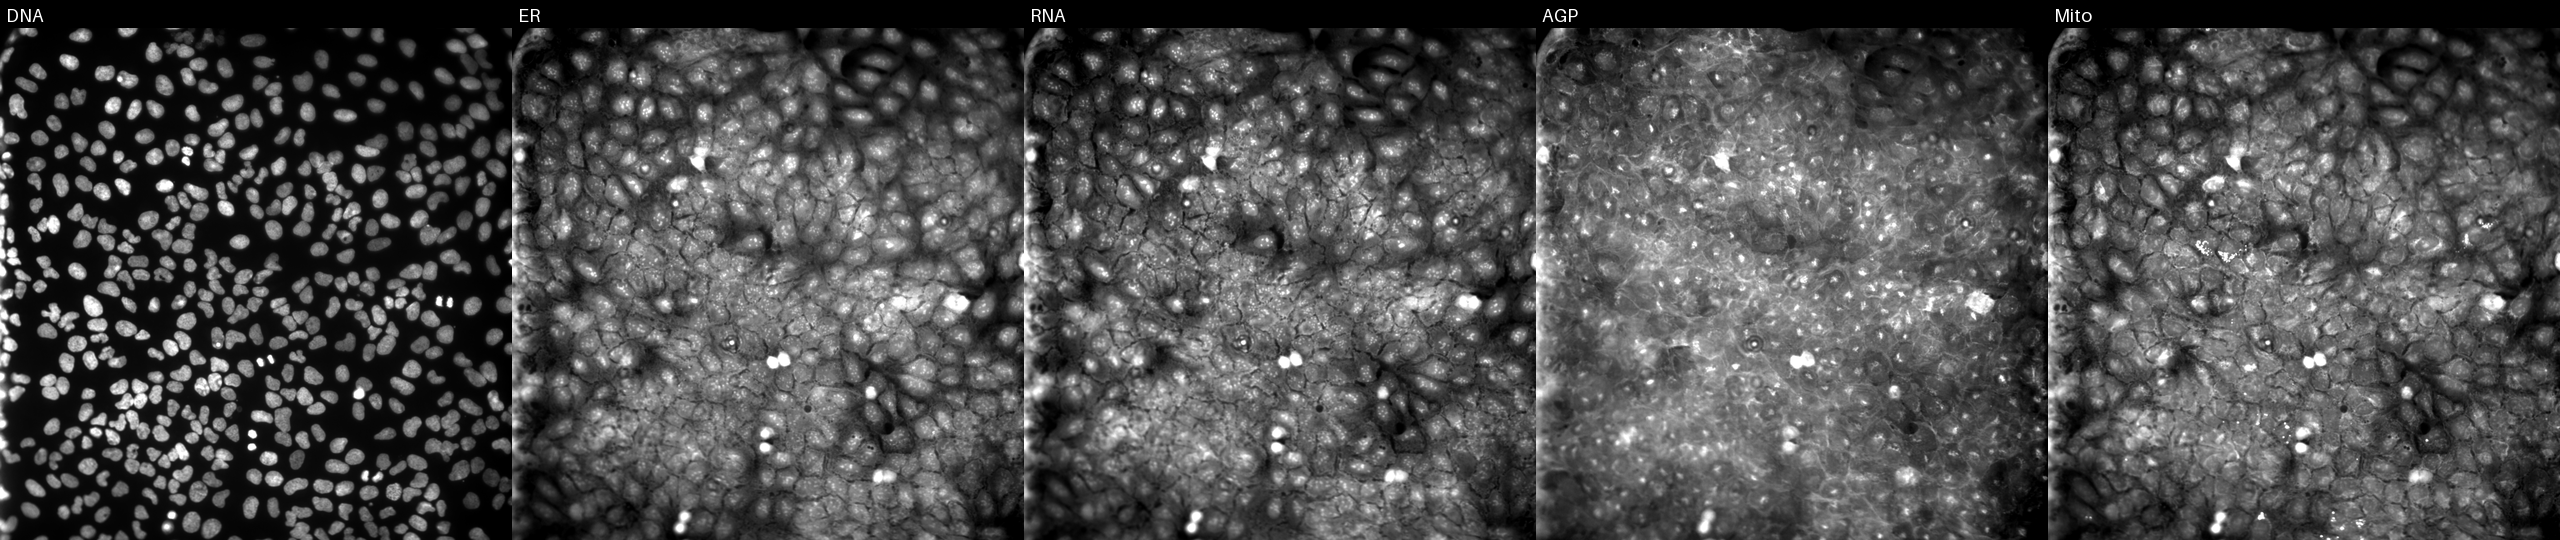
The five panels, left to right, show DNA, ER, RNA, AGP, and Mito. U2OS osteosarcoma cells treated with a small-molecule compound (InChIKey HEJBUTYETGXHEA-UHFFFAOYSA-N) (JUMP id JCP2022_029663). Cell Painting assay, JUMP-CP dataset.